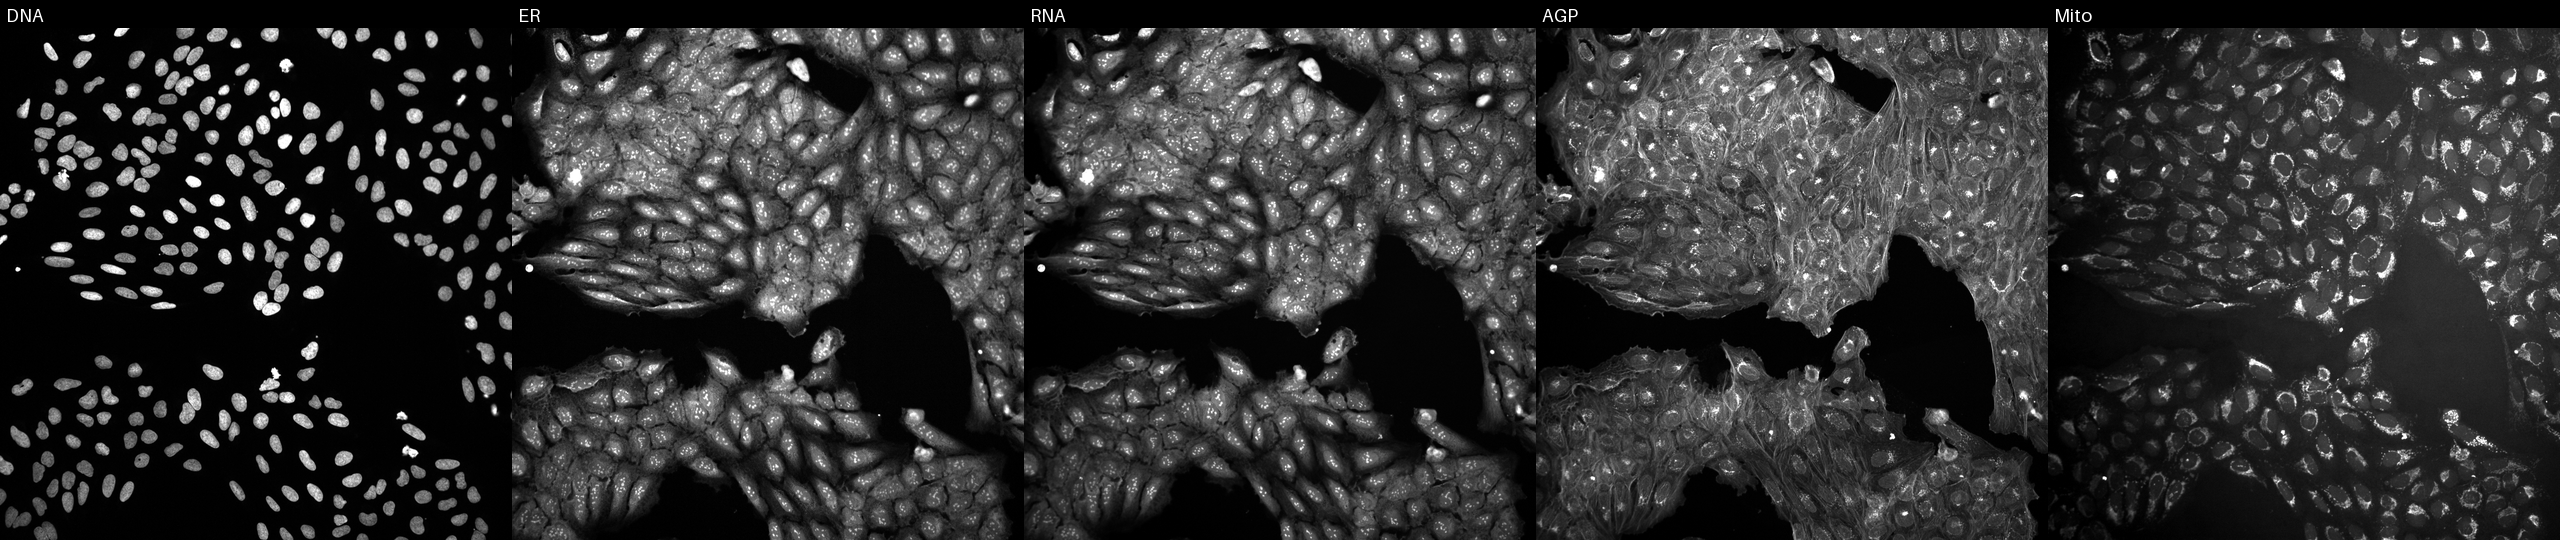
U2OS cells, Cell Painting assay, untreated (empty-well control). Channels (left→right): DNA (nuclei); ER (endoplasmic reticulum); RNA (nucleoli and cytoplasmic RNA); AGP (actin cytoskeleton, Golgi, and plasma membrane); Mito (mitochondria). Each panel is percentile-stretched 16-bit fluorescence. Source 10, plate Dest210531-152149, well F16.